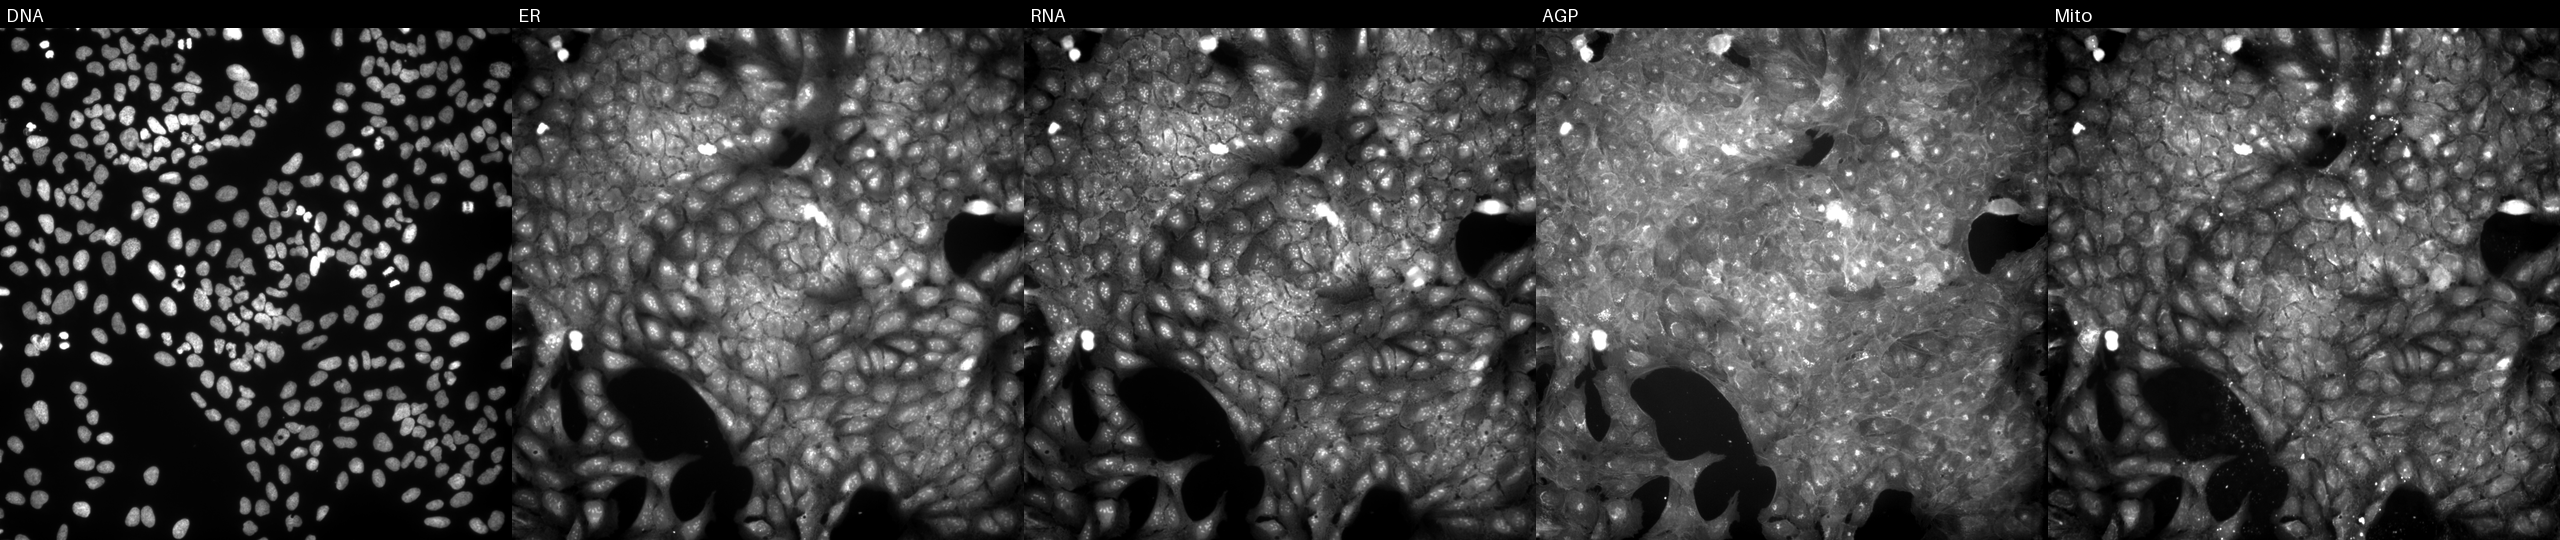
Five-channel Cell Painting image of U2OS cells exposed to a small-molecule compound. Channels (left→right): DNA, ER, RNA, AGP, and Mito.